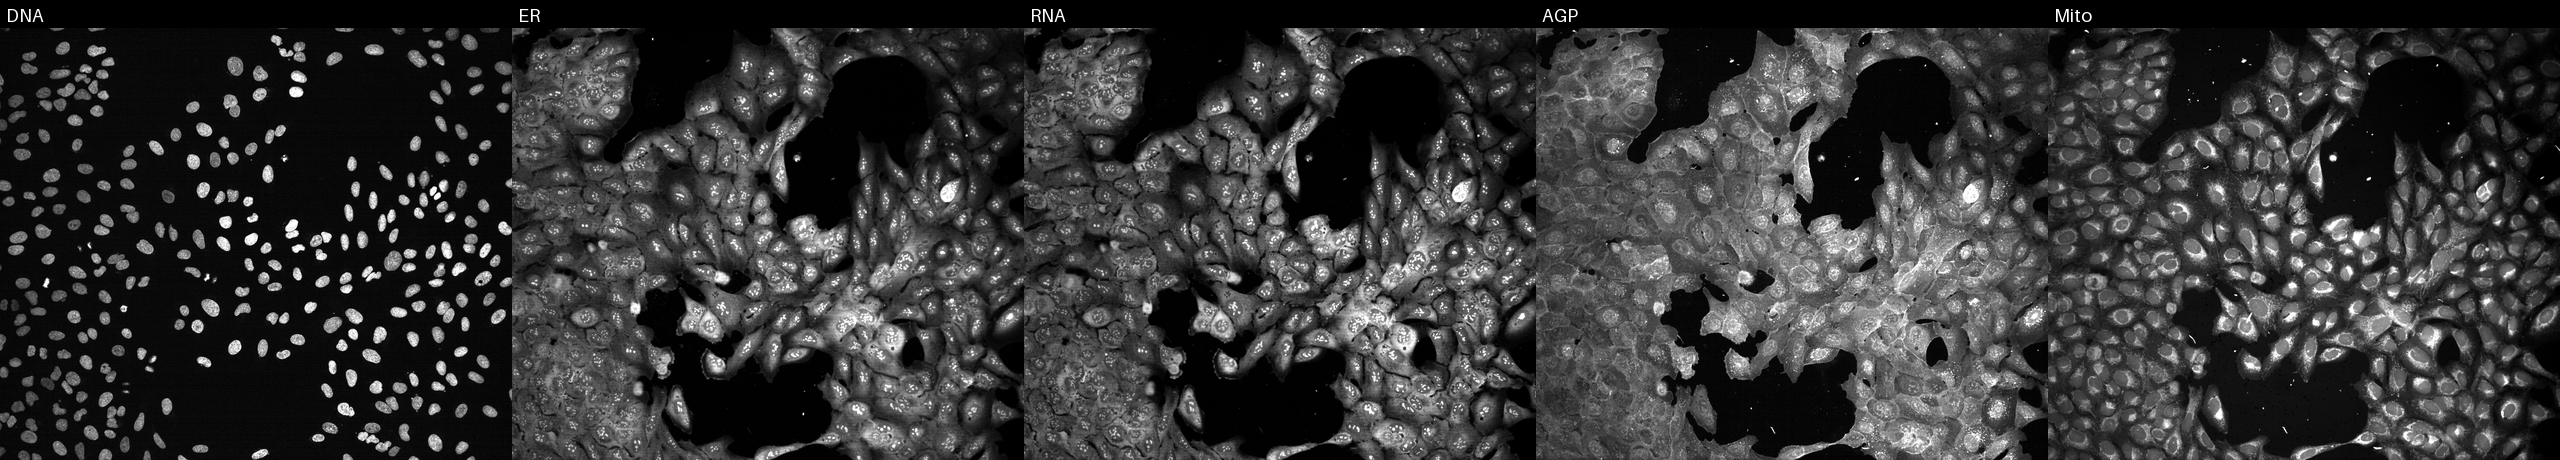
JUMP Cell Painting — CRISPR plate. U2OS cells CRISPR-edited to disrupt SLC24A2 (JUMP id JCP2022_806435). The five panels, left to right, show DNA, ER, RNA, AGP, and Mito.